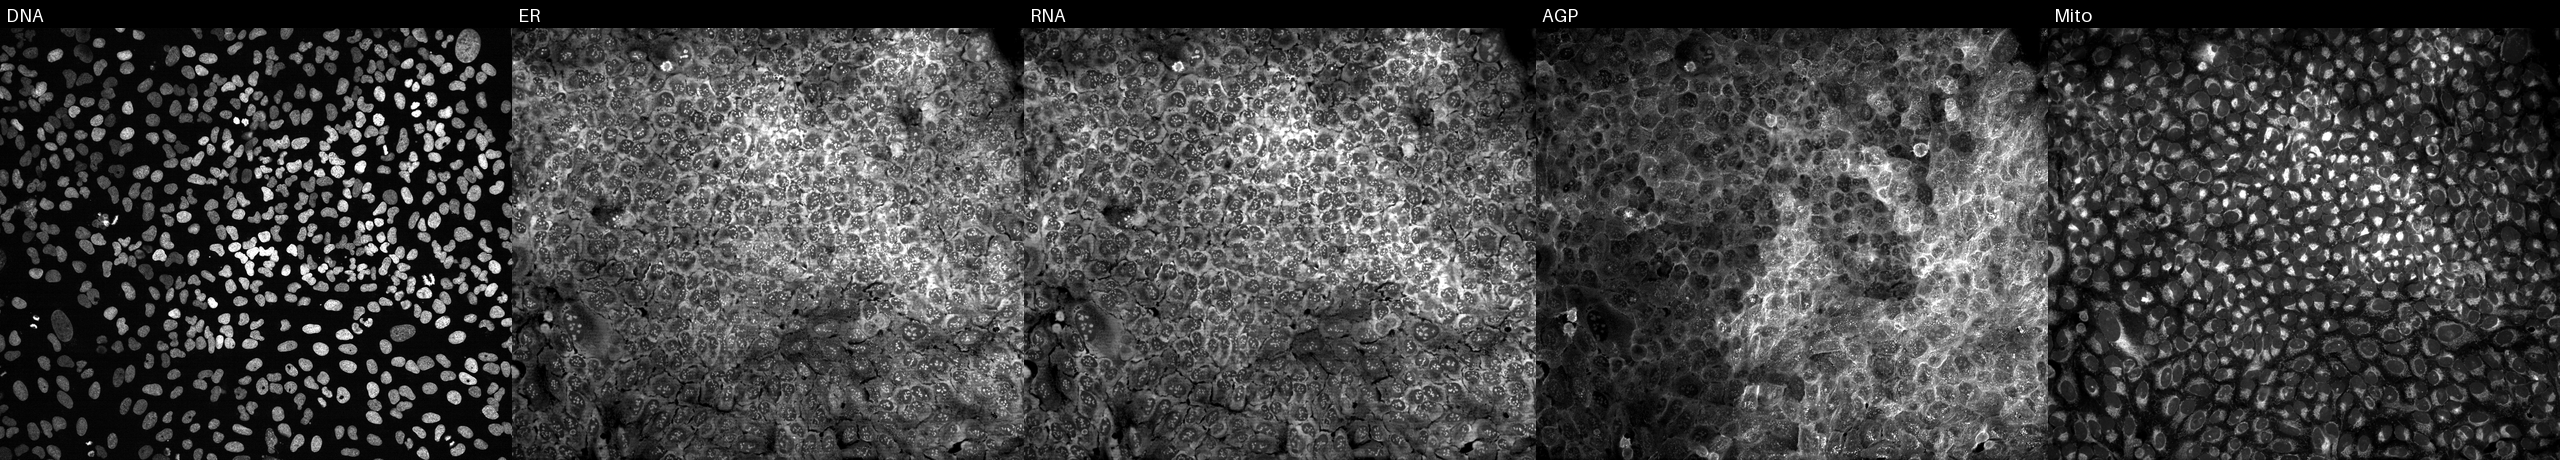
This image strip shows the five Cell Painting channels for a single field of U2OS cells following CRISPR knockout of ABHD12 (JUMP id JCP2022_800066). Panels show, left to right, DNA (nuclei); ER (endoplasmic reticulum); RNA (nucleoli and cytoplasmic RNA); AGP (actin cytoskeleton, Golgi, and plasma membrane); Mito (mitochondria).